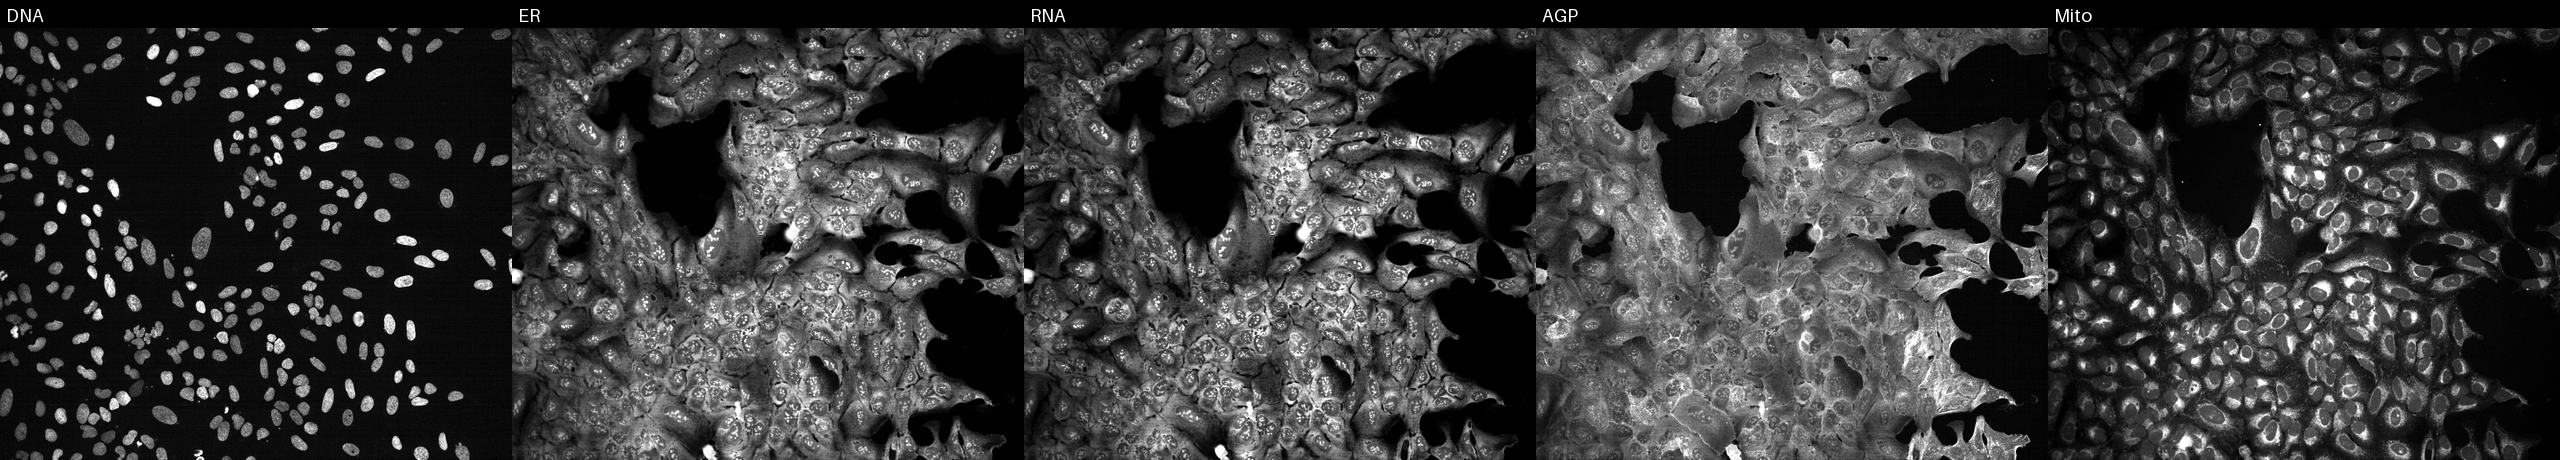
JUMP Cell Painting — CRISPR plate. U2OS cells following CRISPR knockout of ELAC2. From left to right: Hoechst 33342, concanavalin A, SYTO 14, phalloidin and WGA, MitoTracker. Source 13, plate CP-CC9-R3-02, well E20.